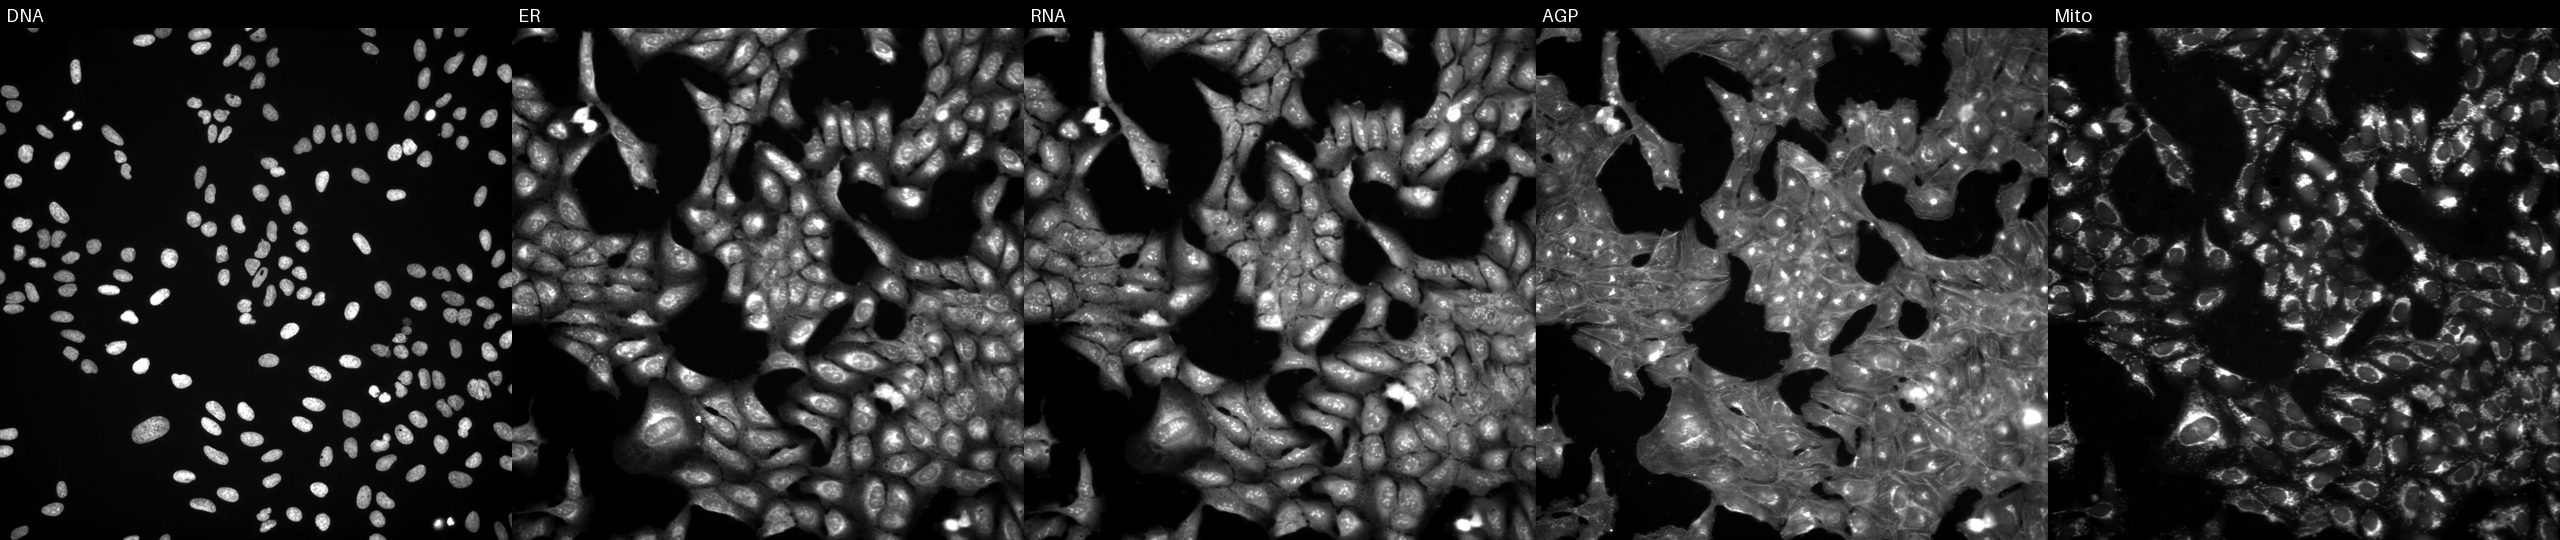
Five-channel Cell Painting image of U2OS cells exposed to a small-molecule compound [SMILES: O=C(C=Cc1ccccc1Cl)N1CCN(c2ncccn2)CC1] (JUMP id JCP2022_105901). The five panels, left to right, show DNA (nuclei); ER (endoplasmic reticulum); RNA (nucleoli and cytoplasmic RNA); AGP (actin cytoskeleton, Golgi, and plasma membrane); Mito (mitochondria).